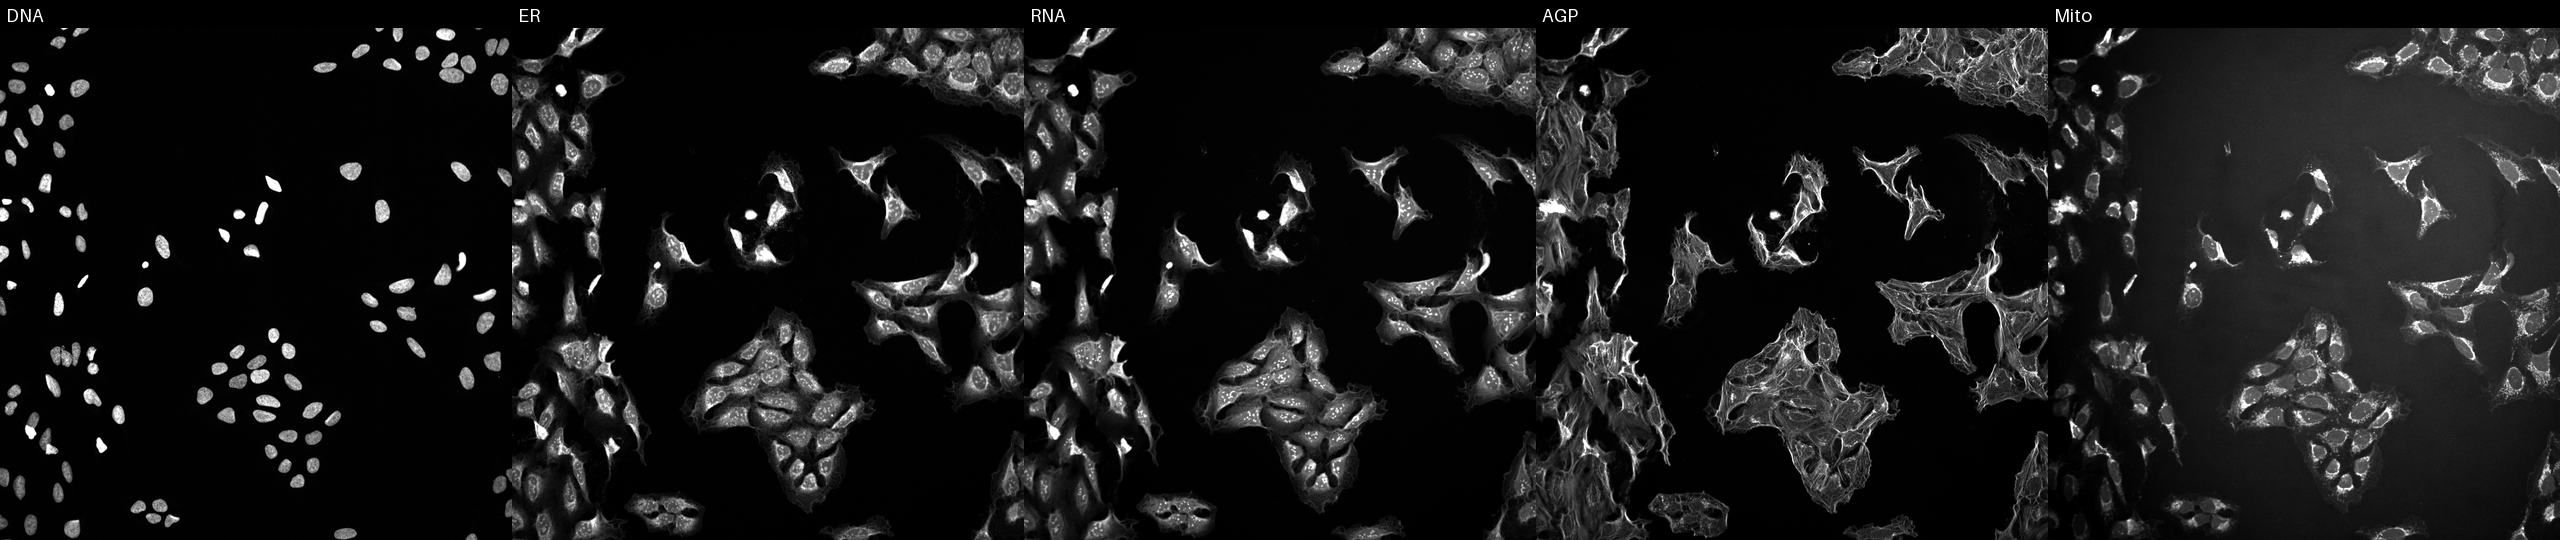
JUMP Cell Painting — TARGET2 plate. U2OS cells treated with DMSO vehicle only (negative control) (JUMP id JCP2022_033924). Channels (left→right): DNA, ER, RNA, AGP, and Mito. Source 10, plate Dest210727-153003, well J12.